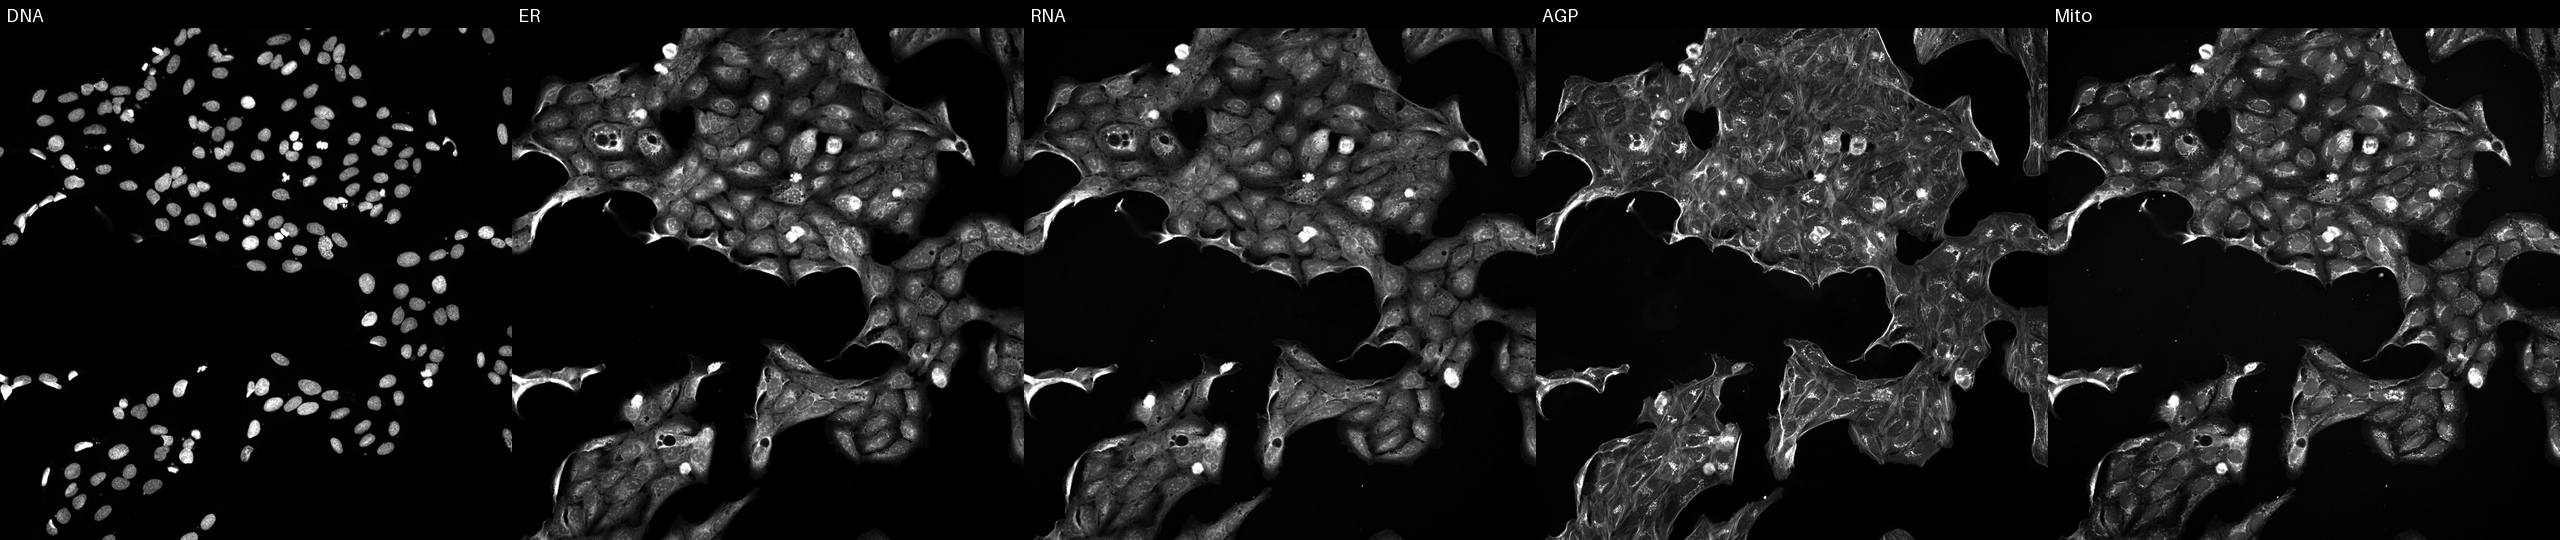
Five-channel Cell Painting image of U2OS cells perturbed with a small-molecule compound (InChIKey SCELLOWTHJGVIC-UHFFFAOYSA-N) (JUMP id JCP2022_082234). Panels show, left to right, DNA, ER, RNA, AGP, and Mito.